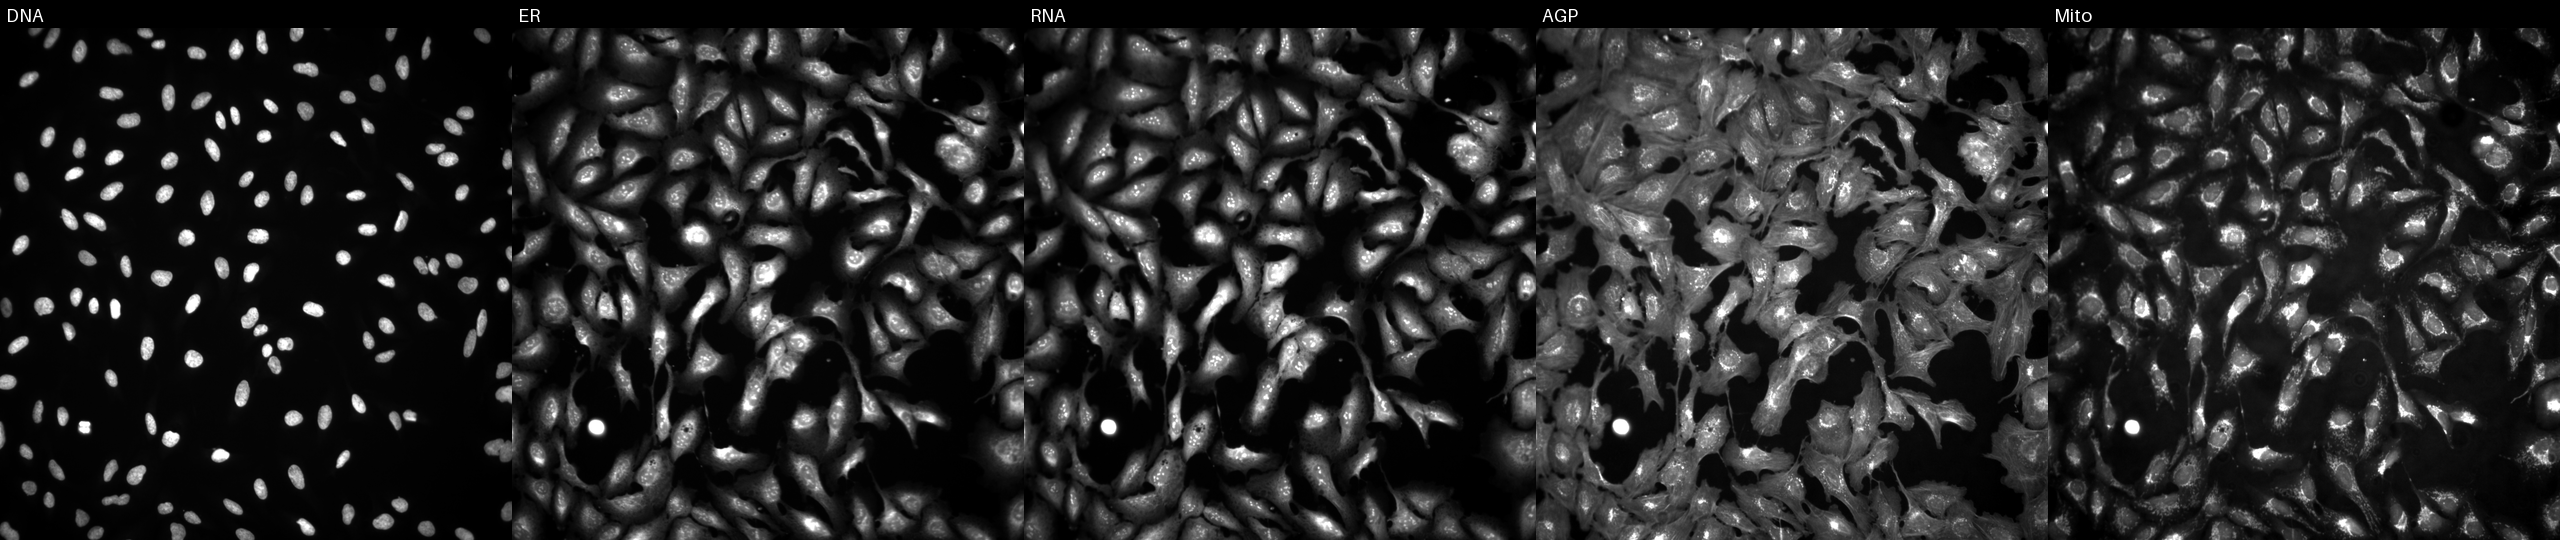
Five-channel Cell Painting image of U2OS cells overexpressing TYRO3 via ORF transduction (JUMP id JCP2022_913893). The five panels, left to right, show DNA (nuclei); ER (endoplasmic reticulum); RNA (nucleoli and cytoplasmic RNA); AGP (actin cytoskeleton, Golgi, and plasma membrane); Mito (mitochondria).